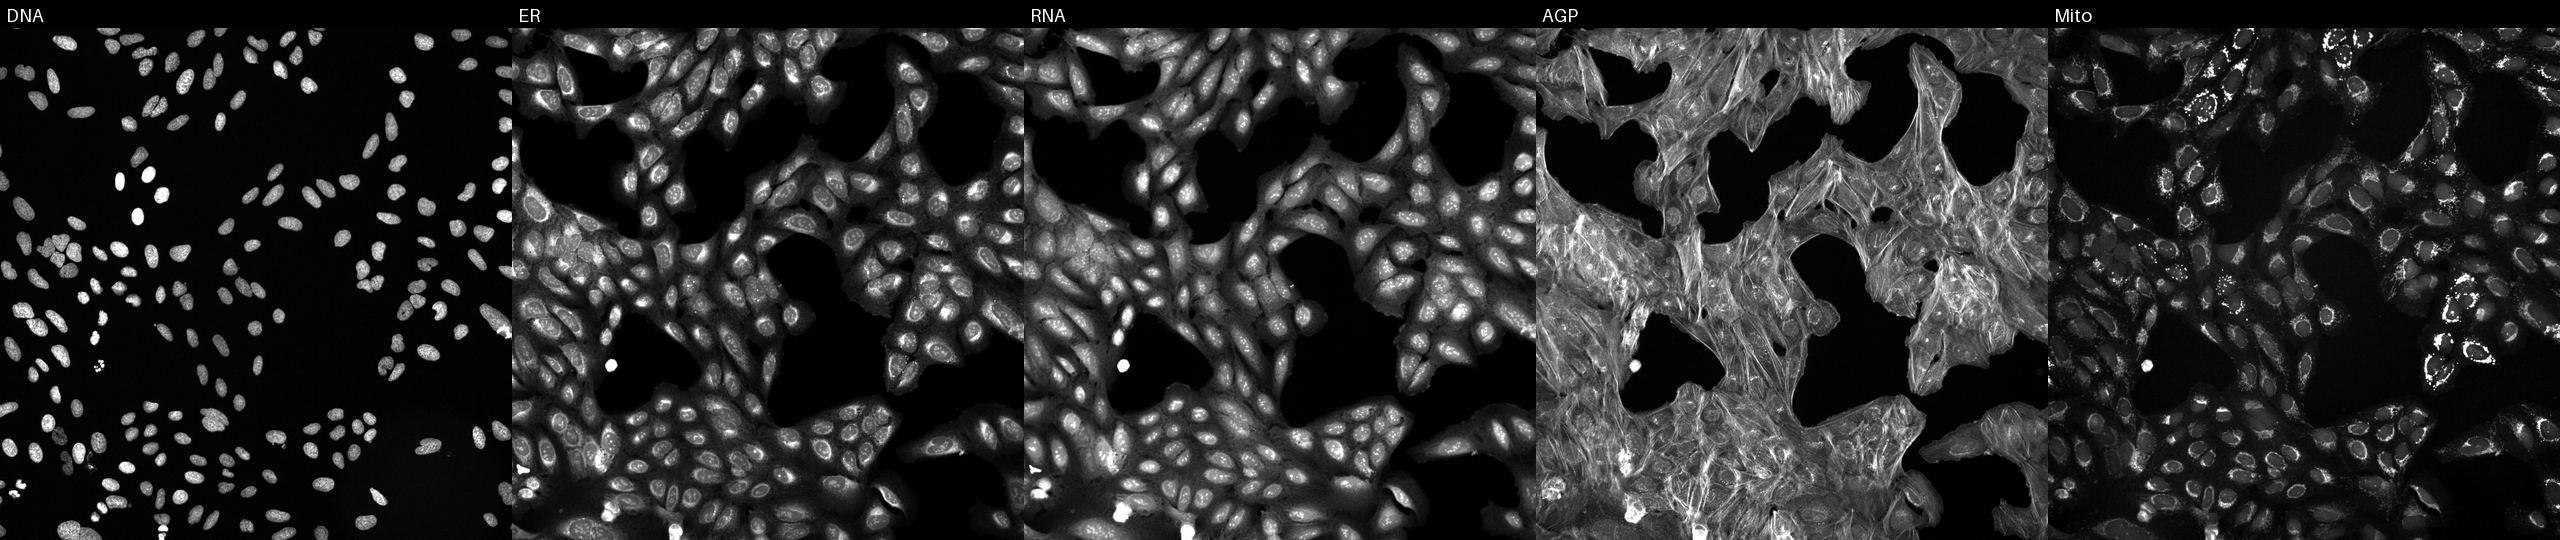
High-content fluorescence microscopy (Cell Painting). Cell line: U2OS. Perturbation: treated with a small-molecule compound [SMILES: COc1ccccc1S(=O)(=O)Nc1ccc2c(c1)CN(C)C(=O)N2]. The five panels, left to right, show DNA, ER, RNA, AGP, and Mito. Source 6, plate 110000293081, well C06.